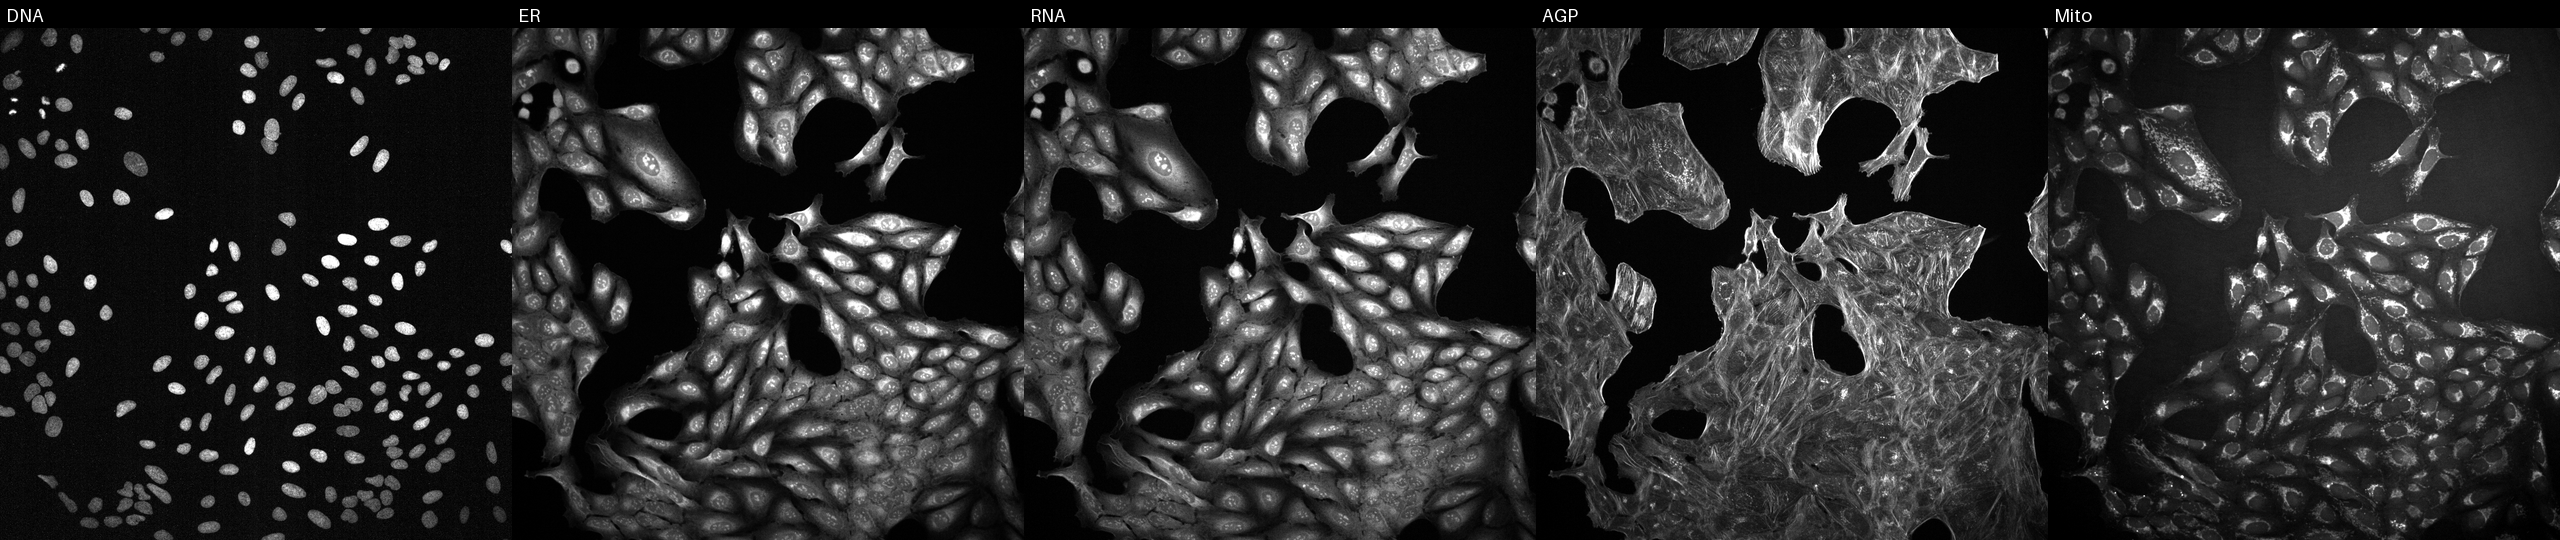
U2OS cells, Cell Painting assay, exposed to a small-molecule compound (JUMP id JCP2022_071910). From left to right: DNA, ER, RNA, AGP, and Mito. Each panel is percentile-stretched 16-bit fluorescence.